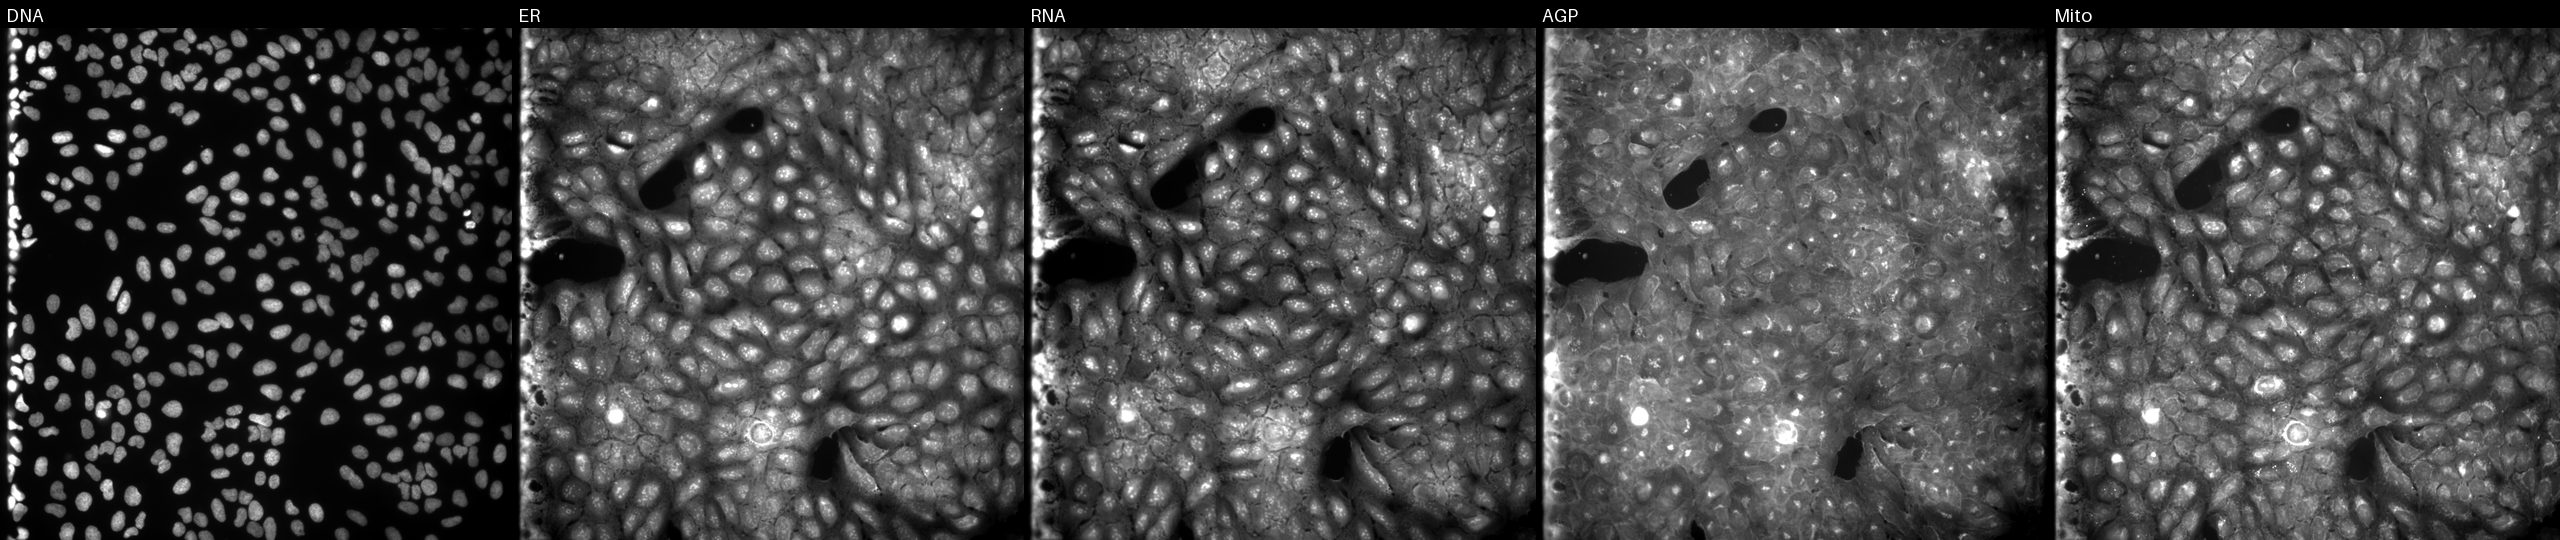
This image strip shows the five Cell Painting channels for a single field of U2OS cells perturbed with a small-molecule compound (JUMP id JCP2022_064787). Channels (left→right): DNA, ER, RNA, AGP, and Mito. Source 9, plate GR00003381, well I13.